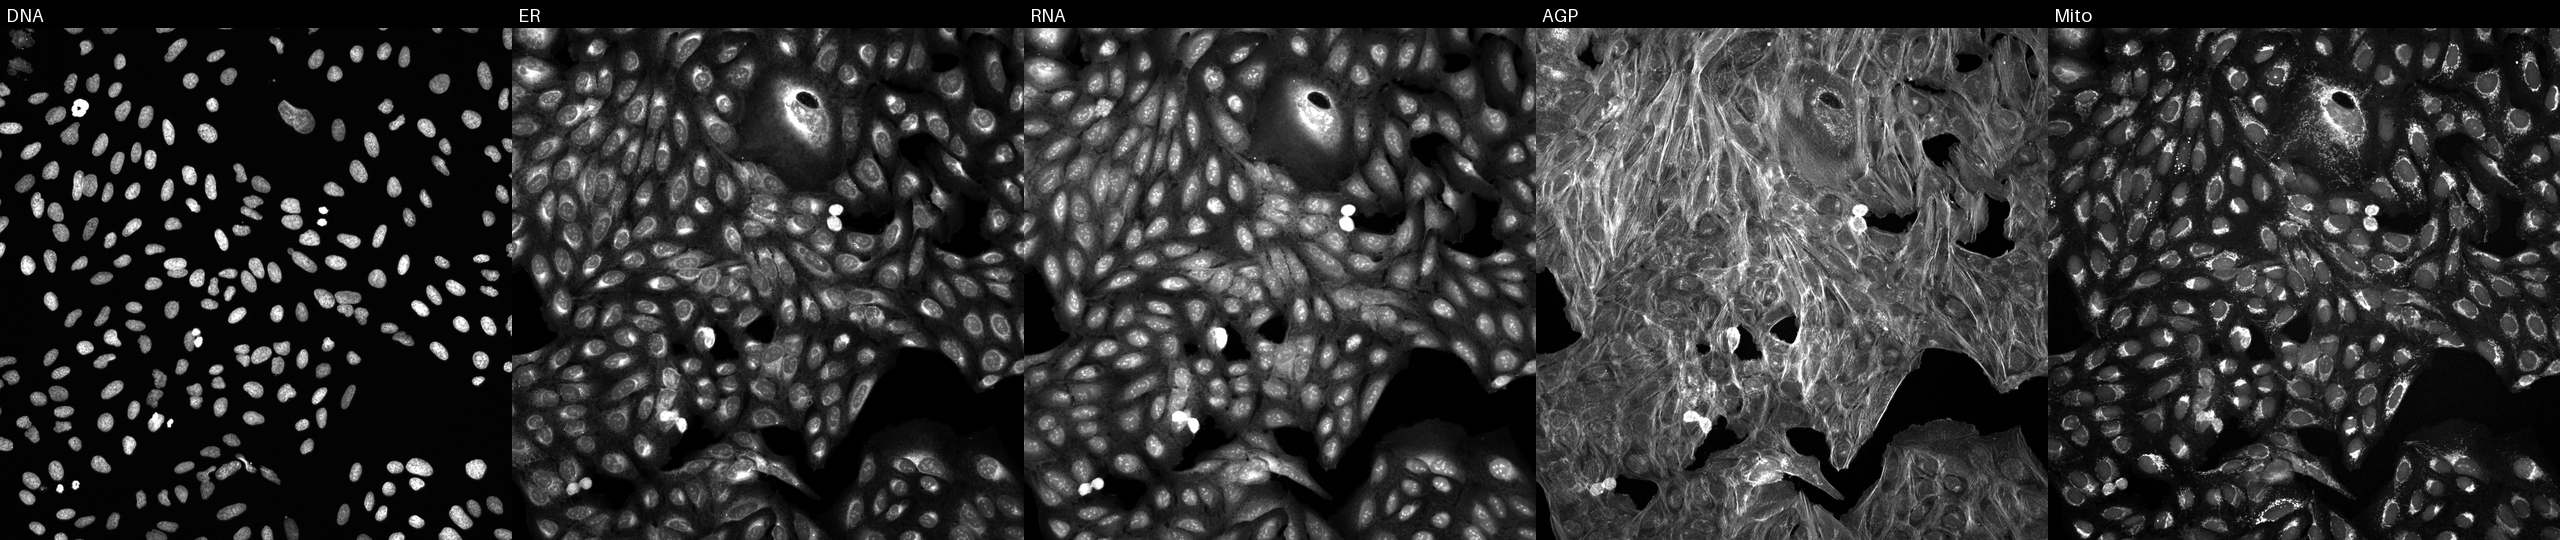
Five-channel Cell Painting image of U2OS cells treated with a small-molecule compound. Panels show, left to right, Hoechst 33342, concanavalin A, SYTO 14, phalloidin and WGA, MitoTracker.